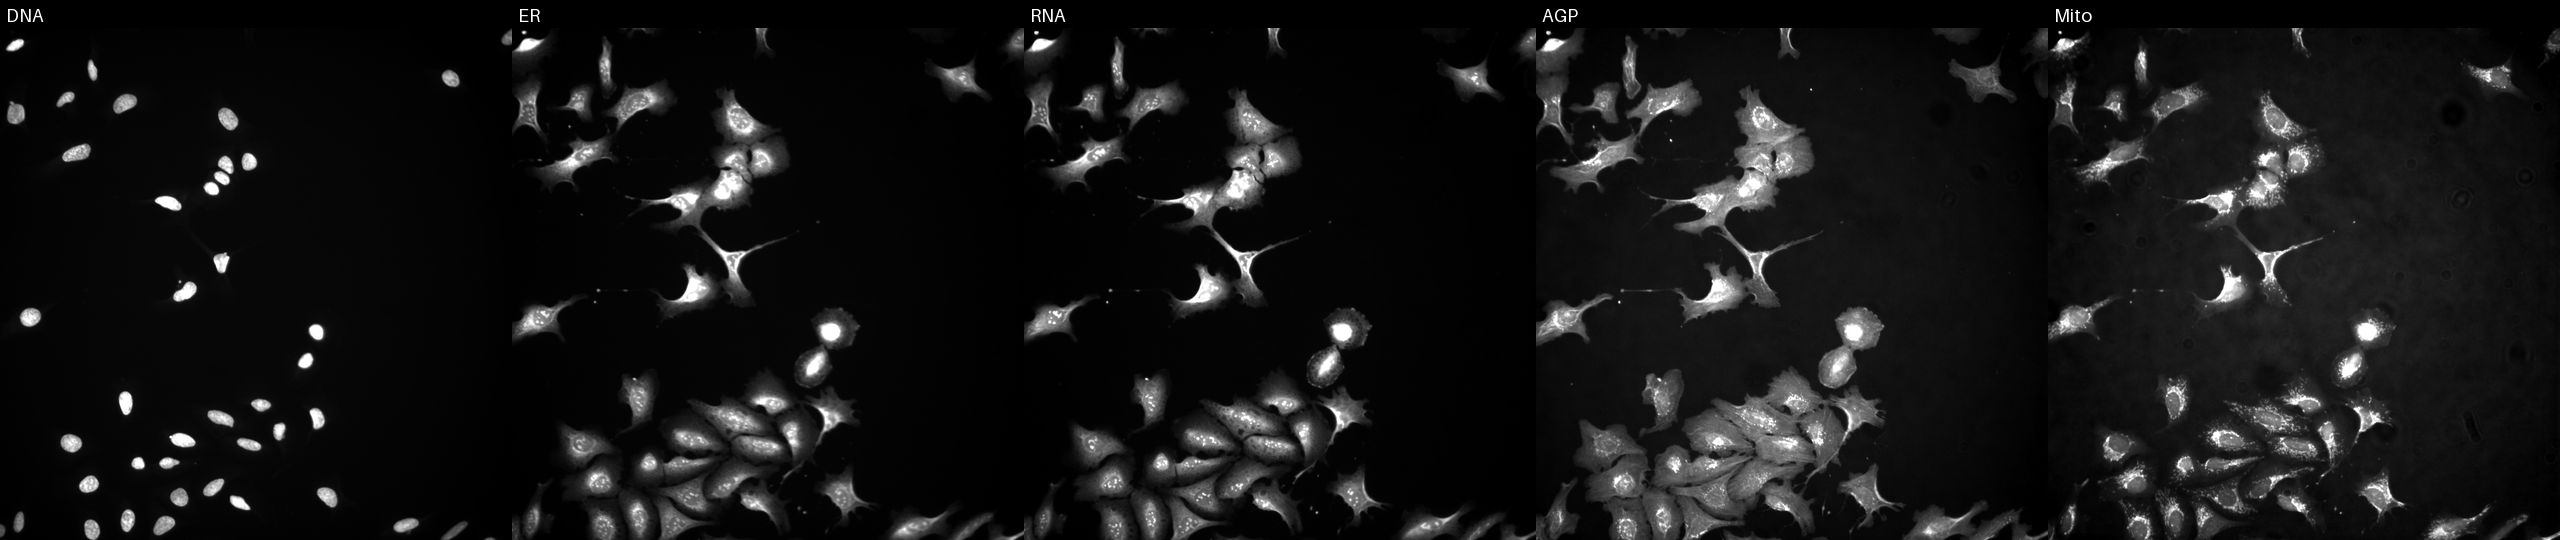
Five-channel Cell Painting image of U2OS cells transduced with an ORF construct for MFAP3L. Panels show, left to right, DNA, ER, RNA, AGP, and Mito.